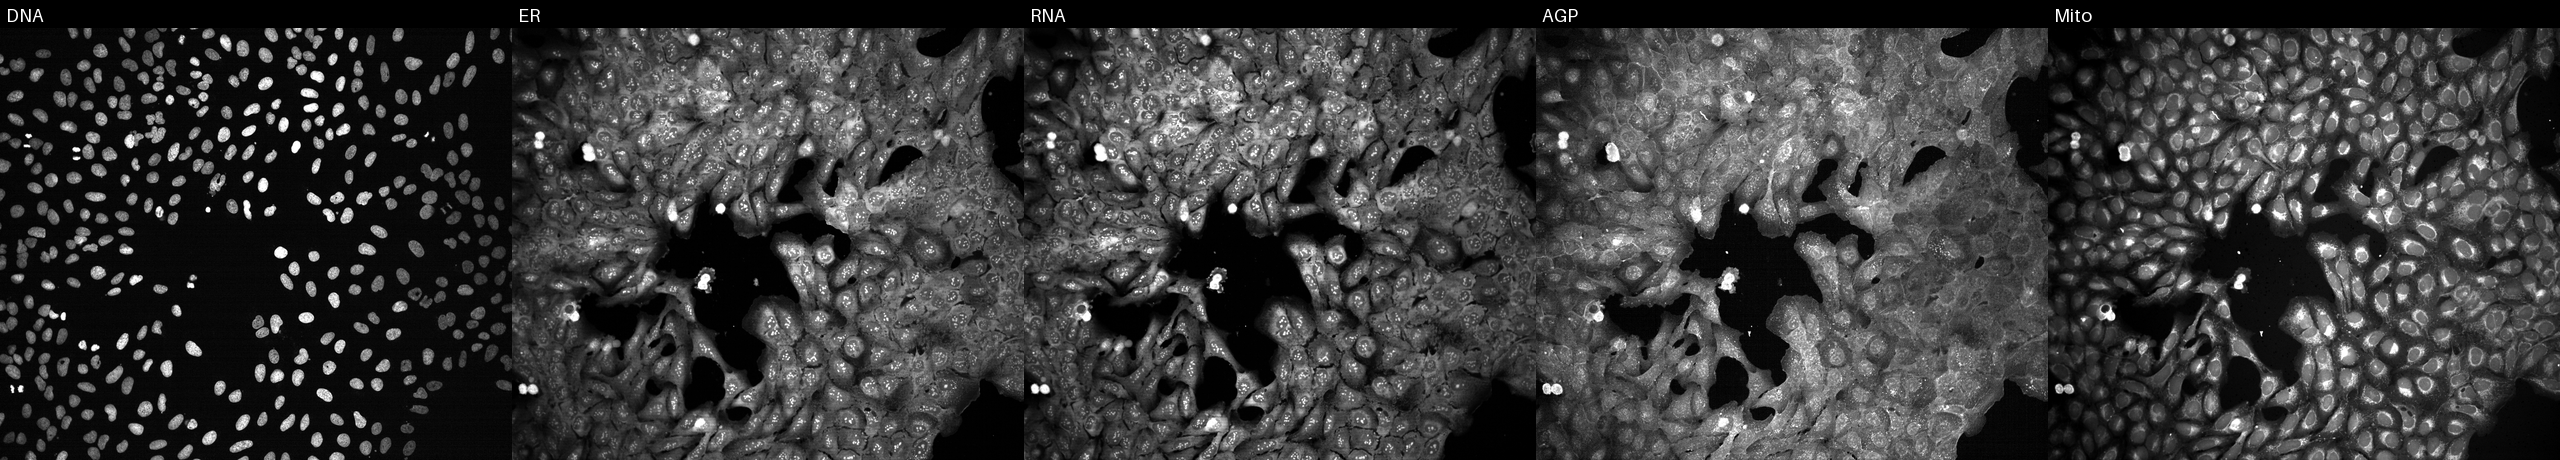
U2OS cells, Cell Painting assay, CRISPR-edited to disrupt DFFA. The five panels, left to right, show Hoechst 33342, concanavalin A, SYTO 14, phalloidin and WGA, MitoTracker. Each panel is percentile-stretched 16-bit fluorescence.